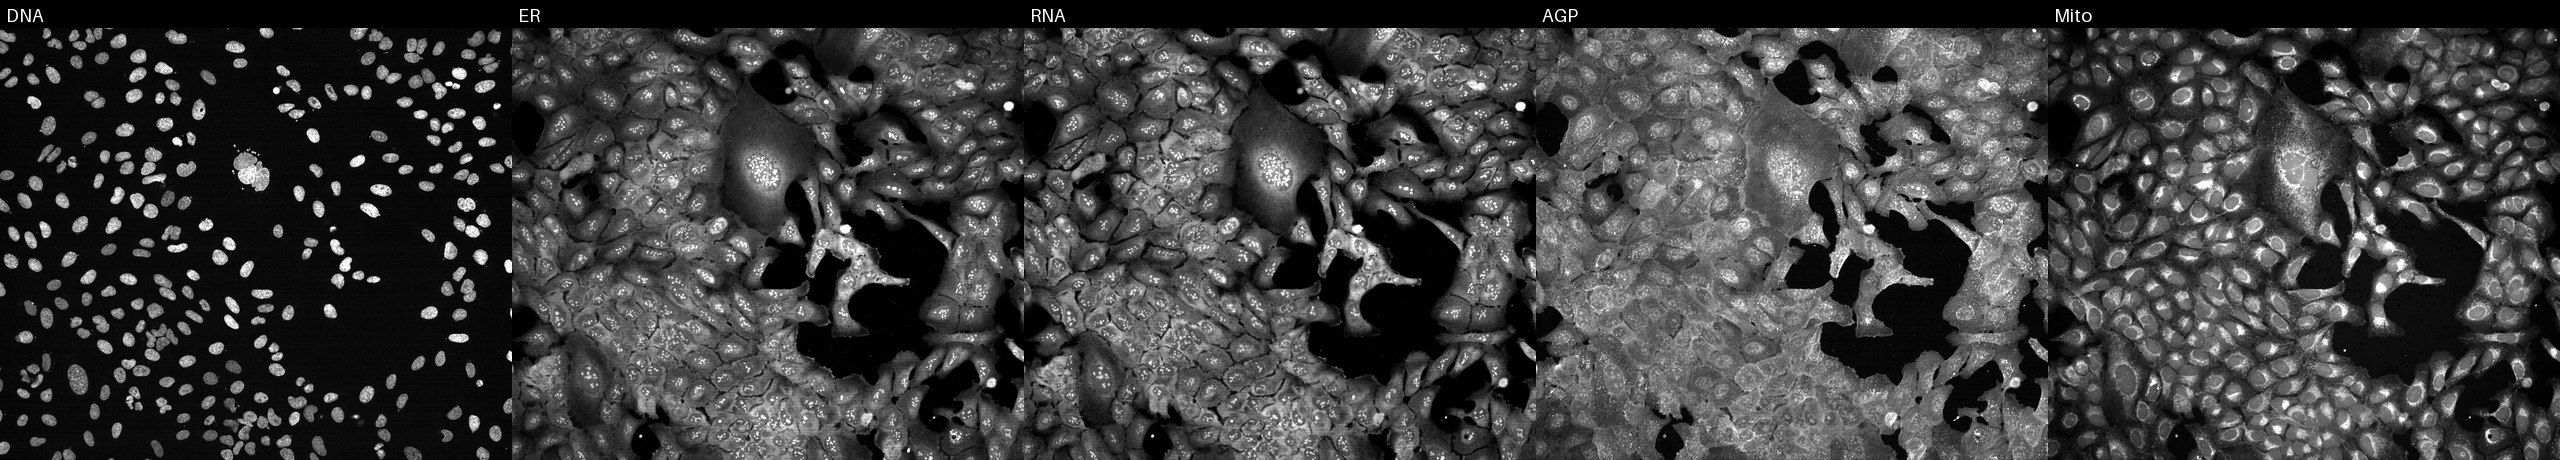
Five-channel Cell Painting image of U2OS cells with SGMS1 knocked out by CRISPR (JUMP id JCP2022_806309). From left to right: DNA (nuclei); ER (endoplasmic reticulum); RNA (nucleoli and cytoplasmic RNA); AGP (actin cytoskeleton, Golgi, and plasma membrane); Mito (mitochondria). Source 13, plate CP-CC9-R5-01, well N07.